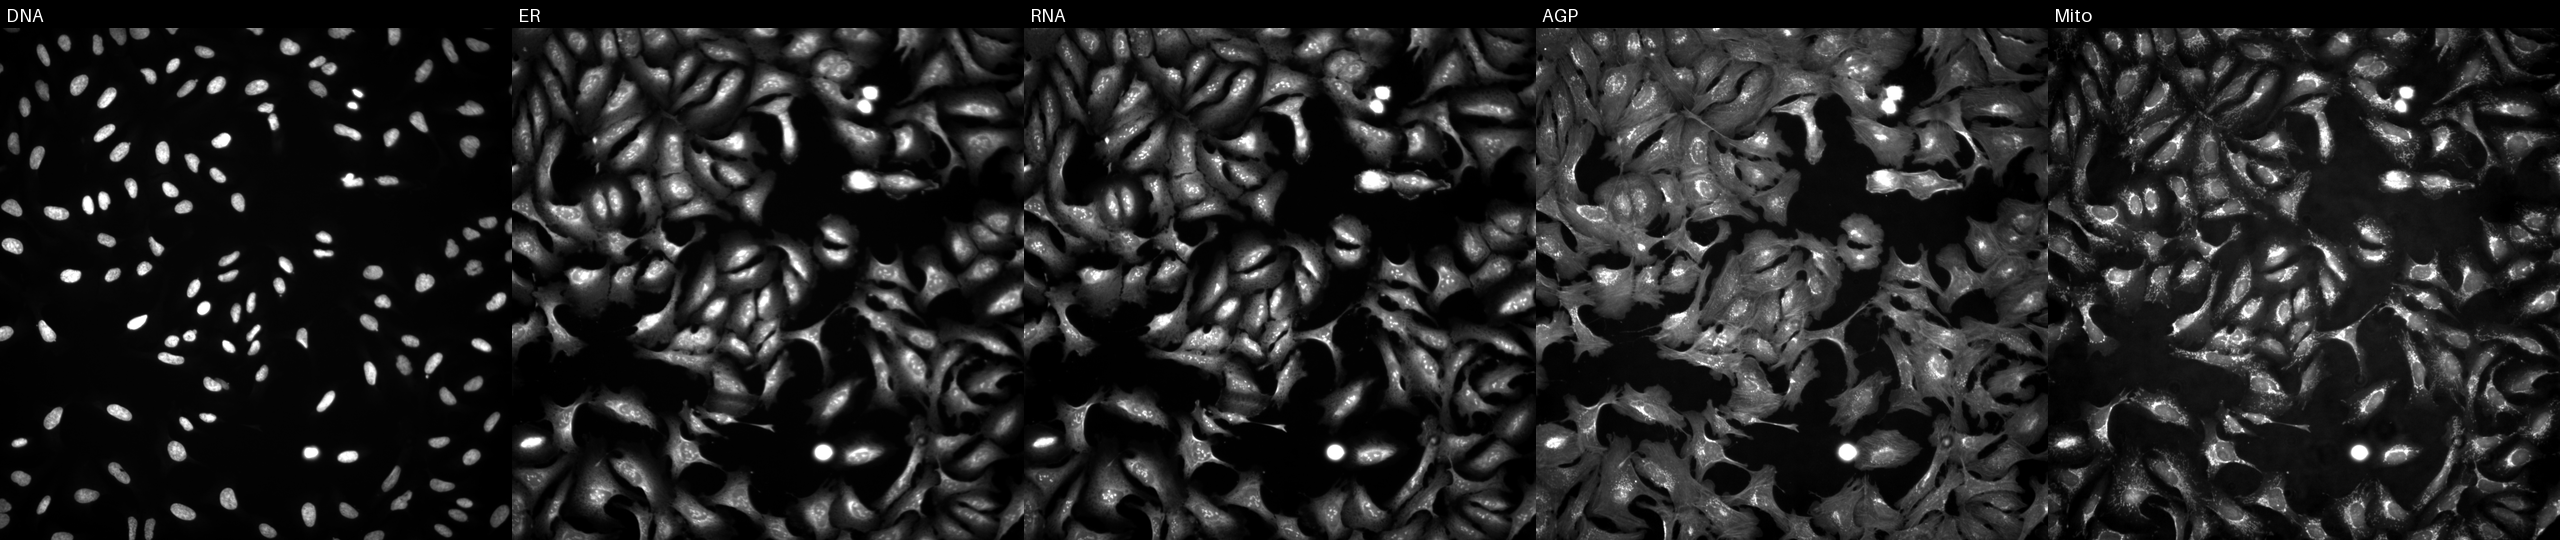
JUMP Cell Painting — ORF plate. U2OS cells with EIF2AK4 overexpressed (ORF) (JUMP id JCP2022_913536). From left to right: Hoechst 33342, concanavalin A, SYTO 14, phalloidin and WGA, MitoTracker. Source 4, plate BR00123945, well D16.